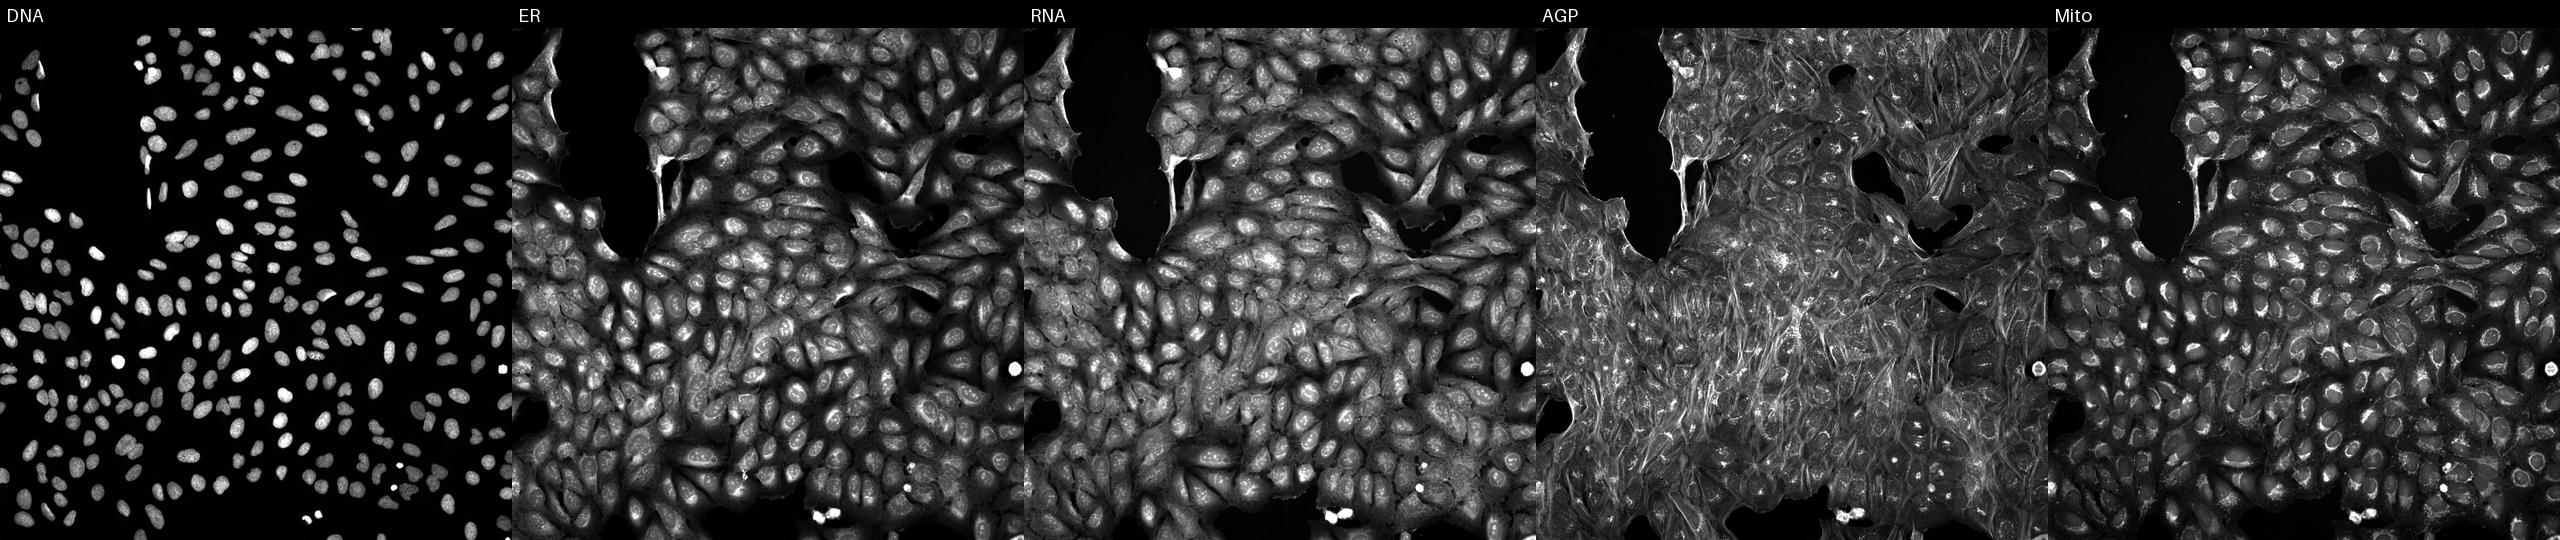
U2OS cells, Cell Painting assay, treated with a small-molecule compound. From left to right: Hoechst 33342, concanavalin A, SYTO 14, phalloidin and WGA, MitoTracker. Each panel is percentile-stretched 16-bit fluorescence.